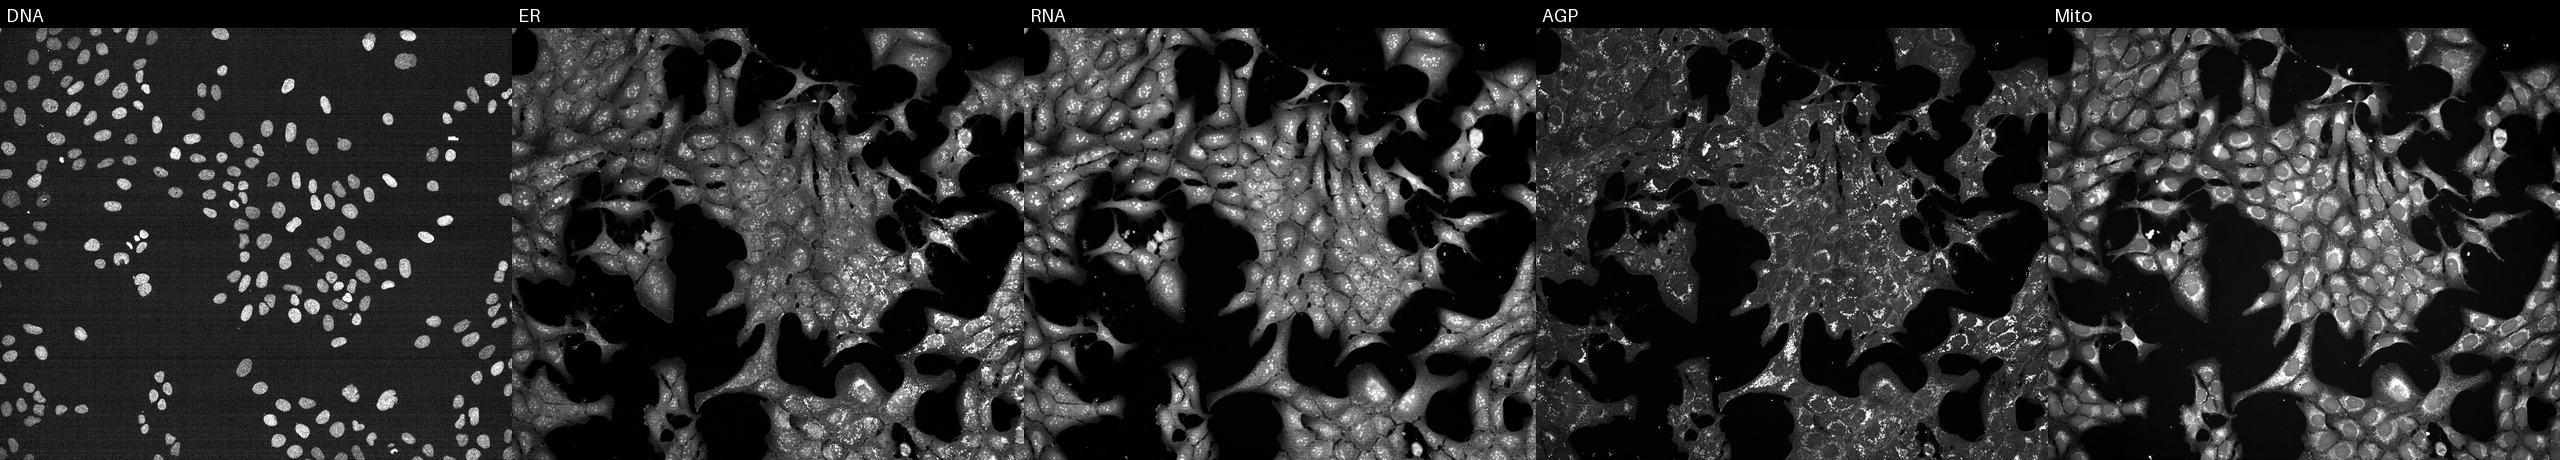
This image strip shows the five Cell Painting channels for a single field of U2OS cells exposed to a small-molecule compound (JUMP id JCP2022_116560). Channels (left→right): DNA (nuclei); ER (endoplasmic reticulum); RNA (nucleoli and cytoplasmic RNA); AGP (actin cytoskeleton, Golgi, and plasma membrane); Mito (mitochondria). Source 7, plate CP1-SC1-25, well J09.